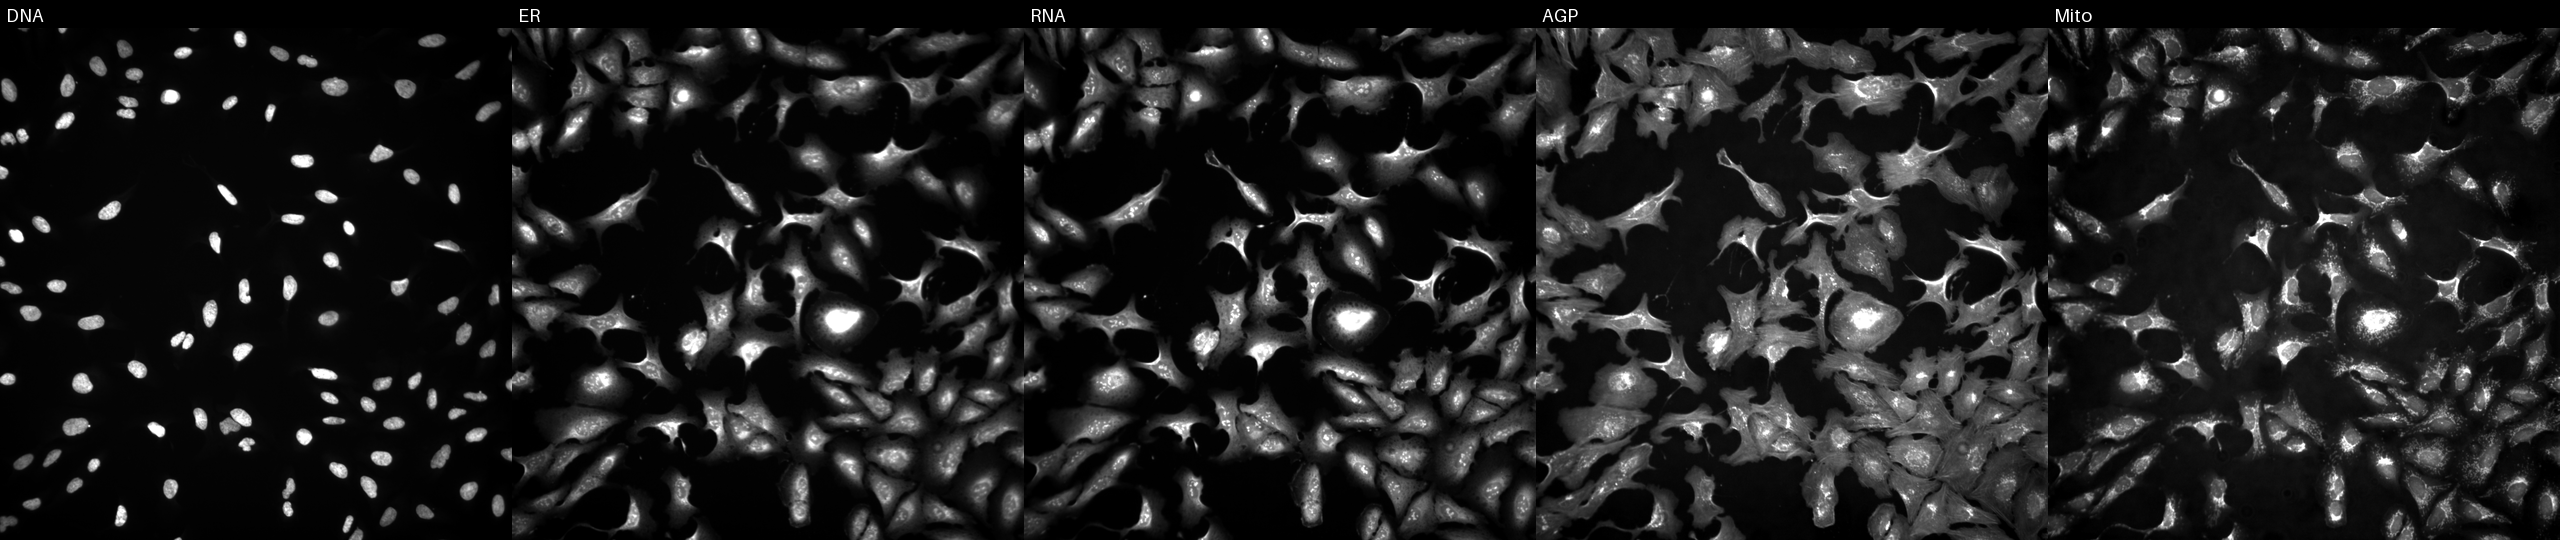
Channels (left→right): DNA (nuclei); ER (endoplasmic reticulum); RNA (nucleoli and cytoplasmic RNA); AGP (actin cytoskeleton, Golgi, and plasma membrane); Mito (mitochondria). U2OS osteosarcoma cells overexpressing AAK1 via ORF transduction. Cell Painting assay, JUMP-CP dataset. Source 4, plate BR00123945, well B21.